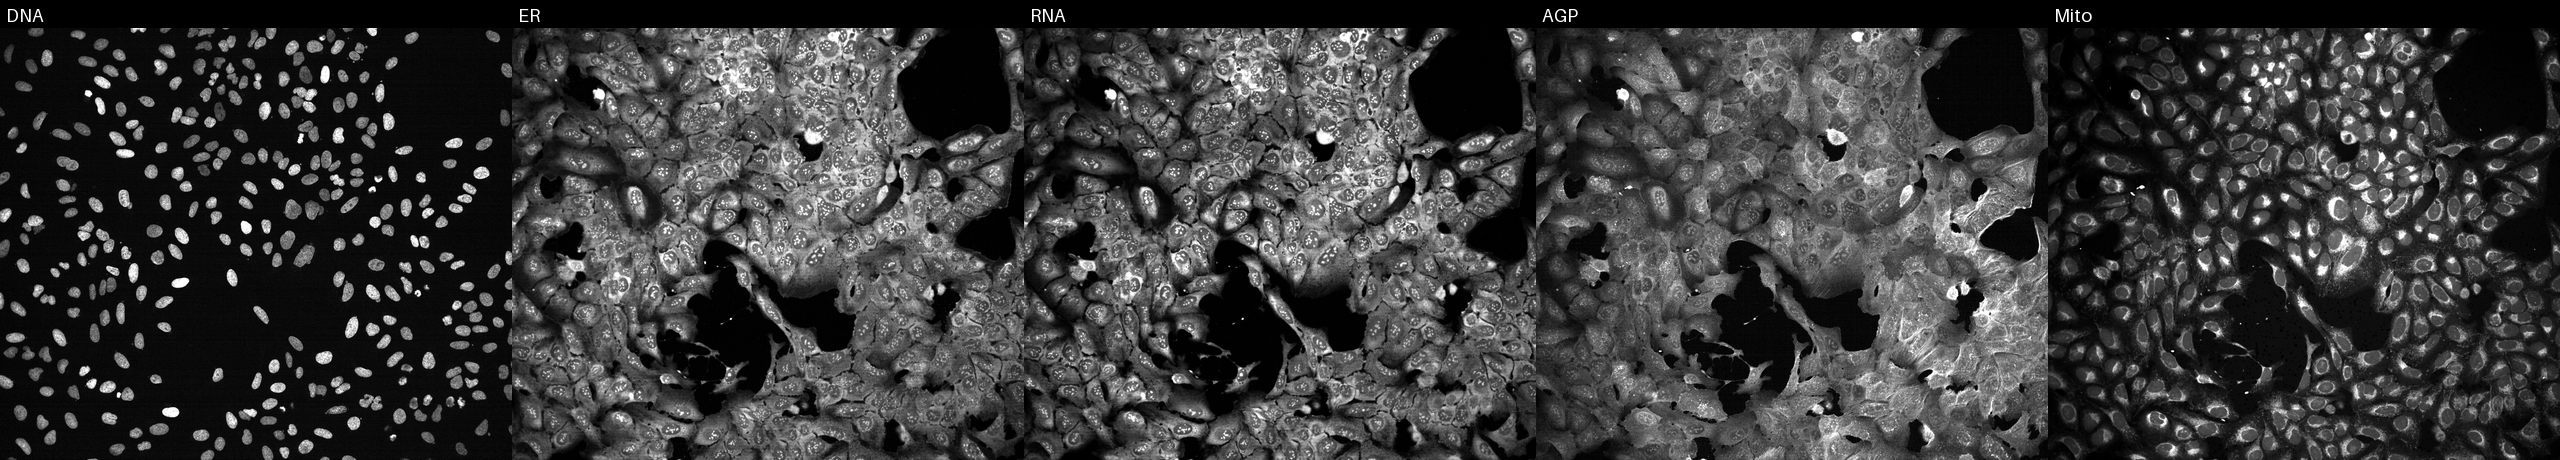
This image strip shows the five Cell Painting channels for a single field of U2OS cells with NGFR knocked out by CRISPR. Channels (left→right): Hoechst 33342, concanavalin A, SYTO 14, phalloidin and WGA, MitoTracker.